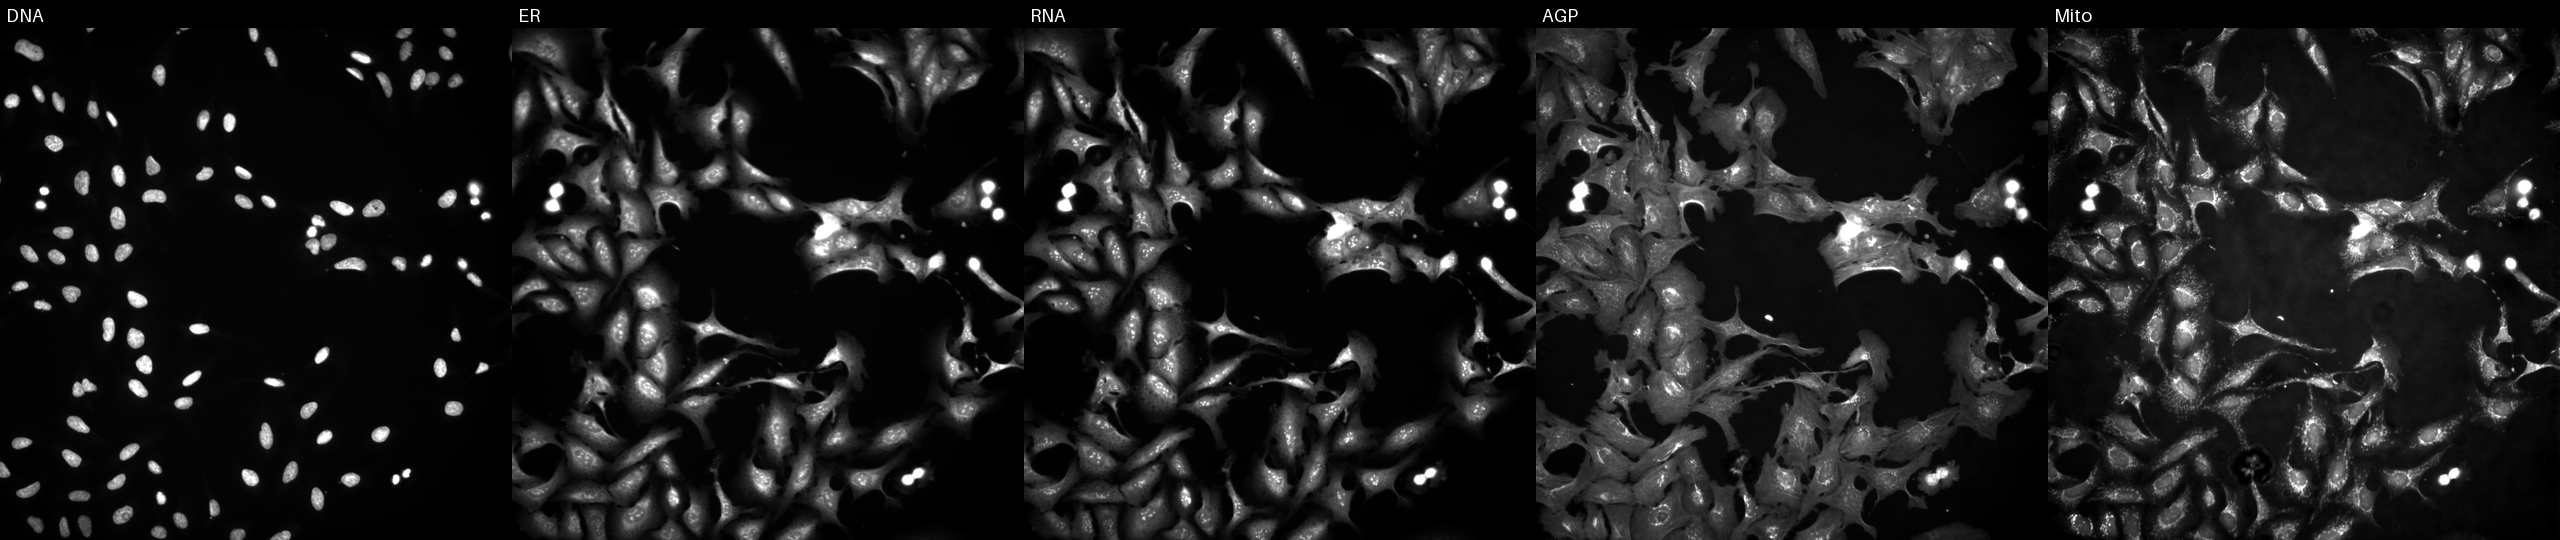
High-content fluorescence microscopy (Cell Painting). Cell line: U2OS. Perturbation: transduced with an ORF construct for PAK6 (JUMP id JCP2022_914127). The five panels, left to right, show Hoechst 33342, concanavalin A, SYTO 14, phalloidin and WGA, MitoTracker.